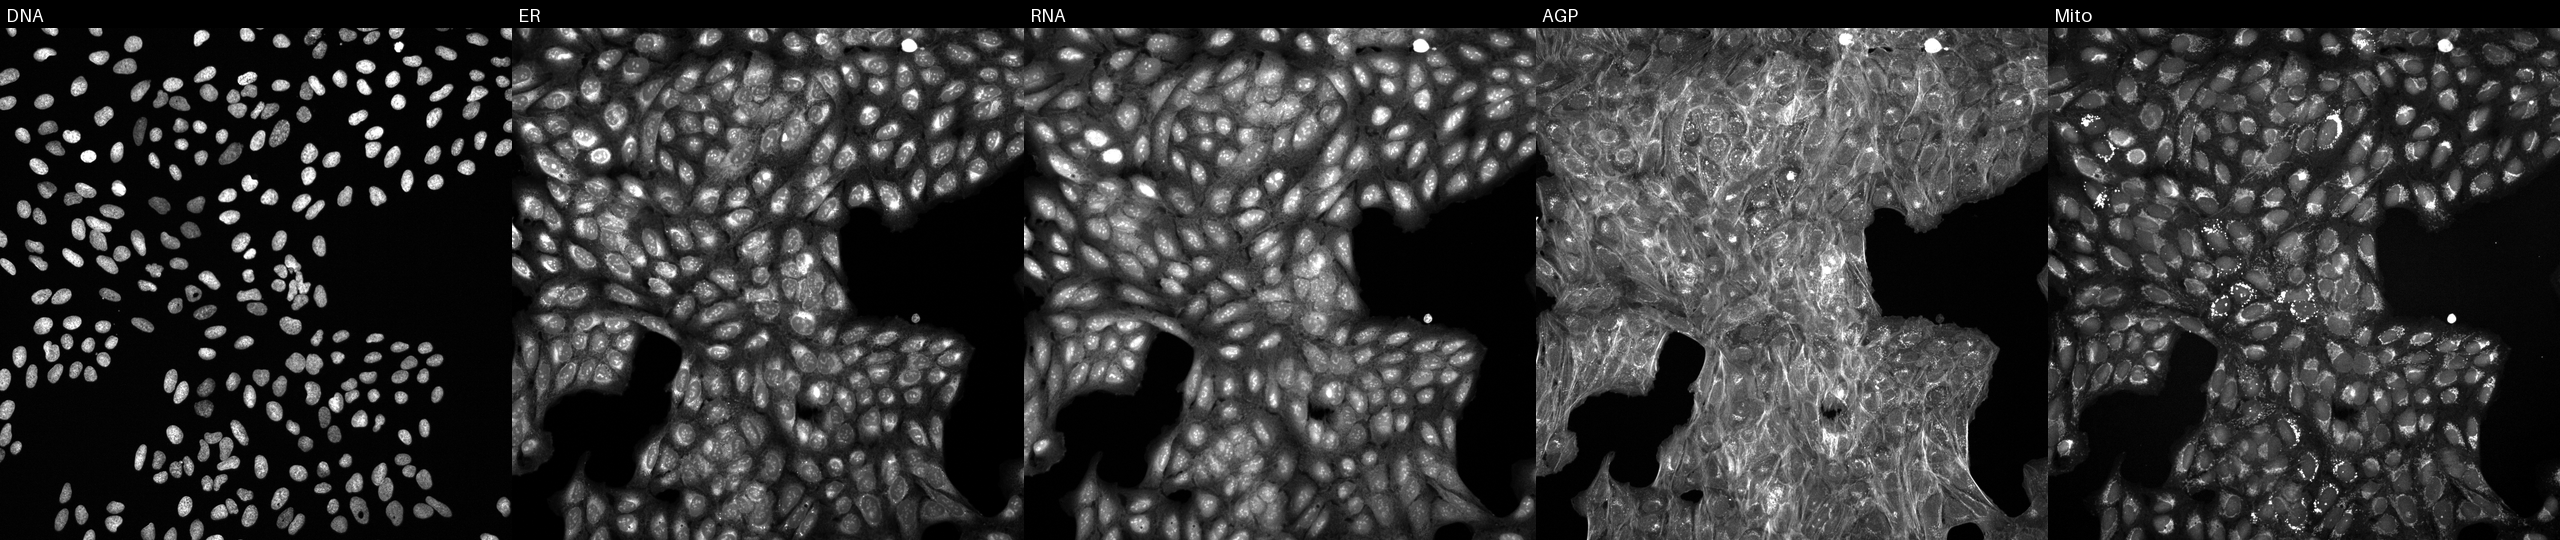
JUMP Cell Painting — TARGET2 plate. U2OS cells perturbed with a small-molecule compound (InChIKey WPEWQEMJFLWMLV-UHFFFAOYSA-N) (JUMP id JCP2022_100264). Channels (left→right): DNA, ER, RNA, AGP, and Mito.